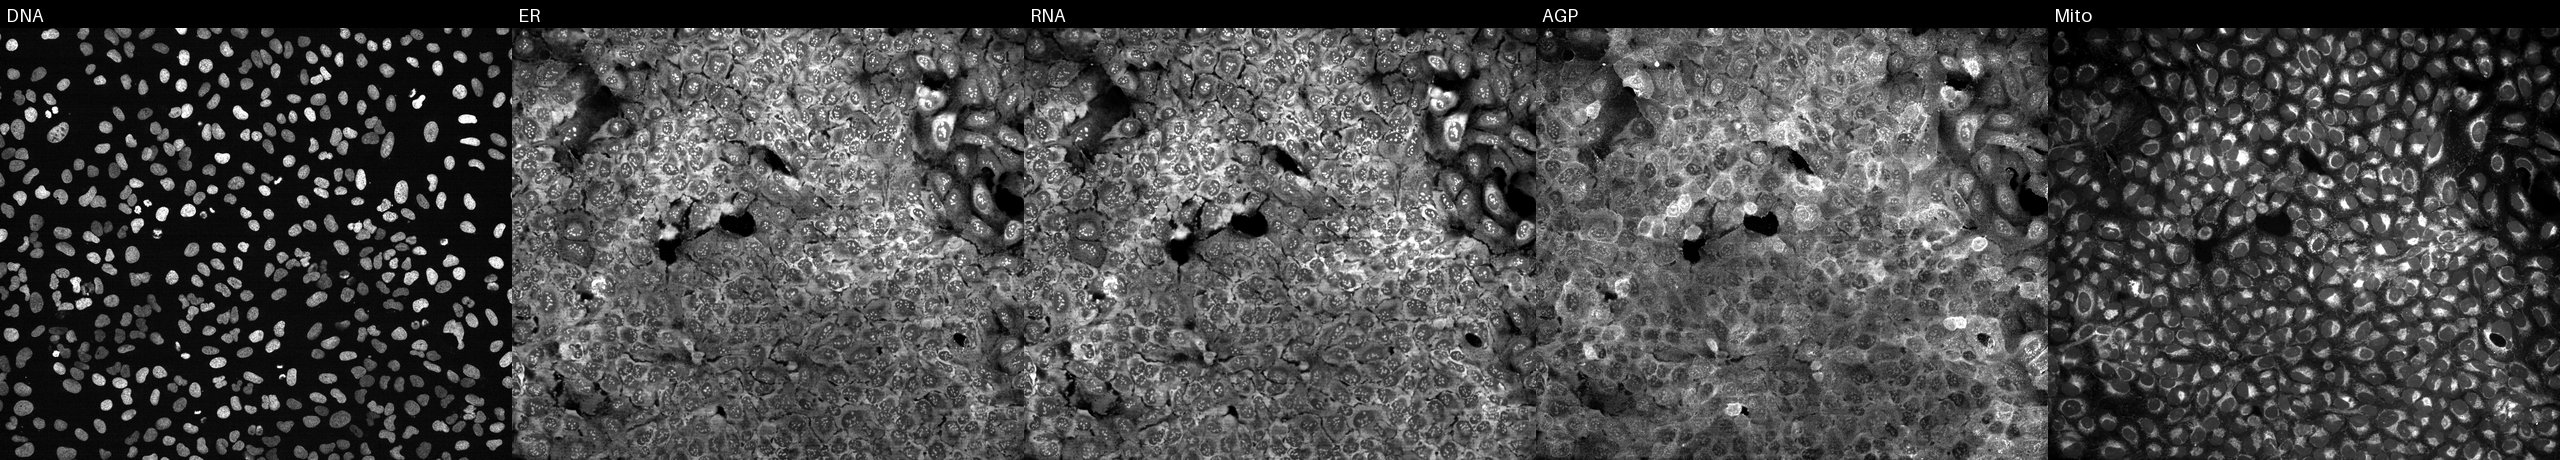
High-content fluorescence microscopy (Cell Painting). Cell line: U2OS. Perturbation: CRISPR-edited to disrupt ABCC10 (JUMP id JCP2022_800041). The five panels, left to right, show DNA, ER, RNA, AGP, and Mito.